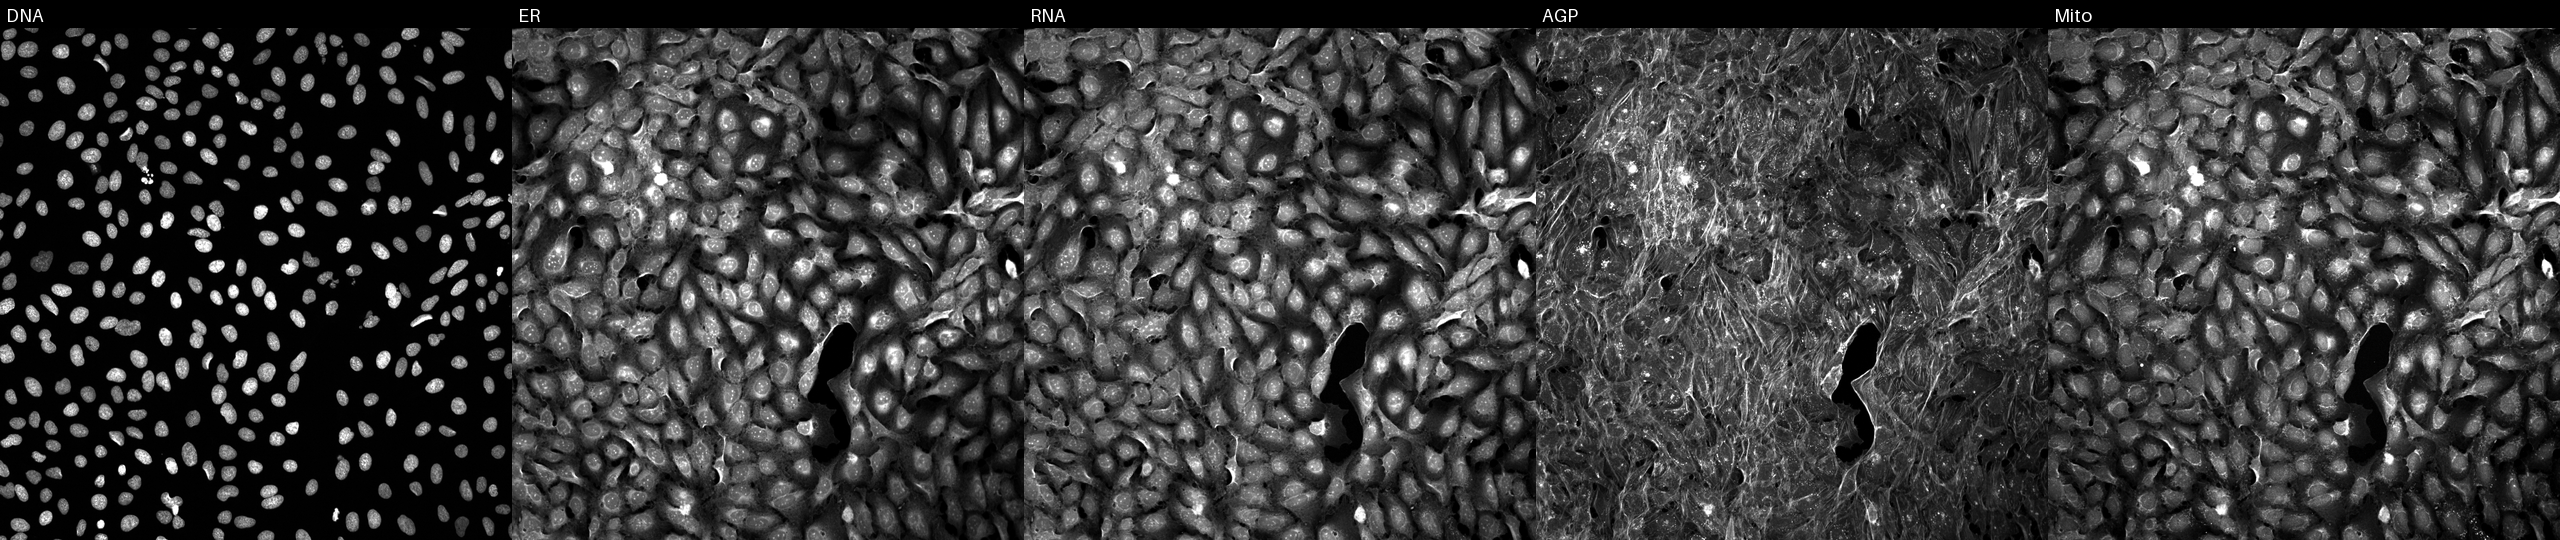
U2OS cells, Cell Painting assay, treated with FK-866 (positive-control compound) (JUMP id JCP2022_046054). Panels show, left to right, Hoechst 33342, concanavalin A, SYTO 14, phalloidin and WGA, MitoTracker. Each panel is percentile-stretched 16-bit fluorescence. Source 5, plate APTJUM106, well P24.